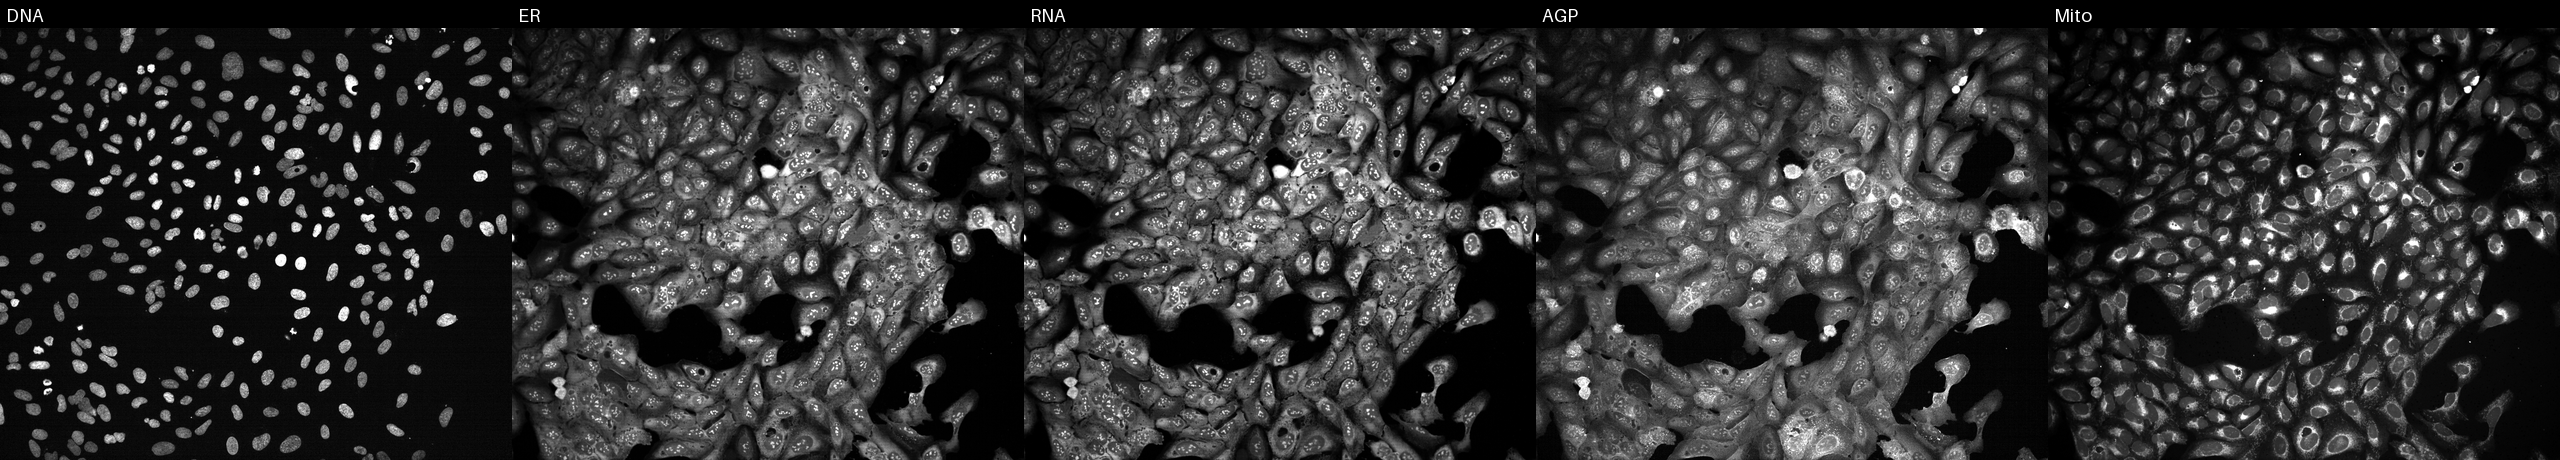
JUMP Cell Painting — CRISPR plate. U2OS cells following CRISPR knockout of POMP. Panels show, left to right, Hoechst 33342, concanavalin A, SYTO 14, phalloidin and WGA, MitoTracker. Source 13, plate CP-CC9-R4-04, well N15.